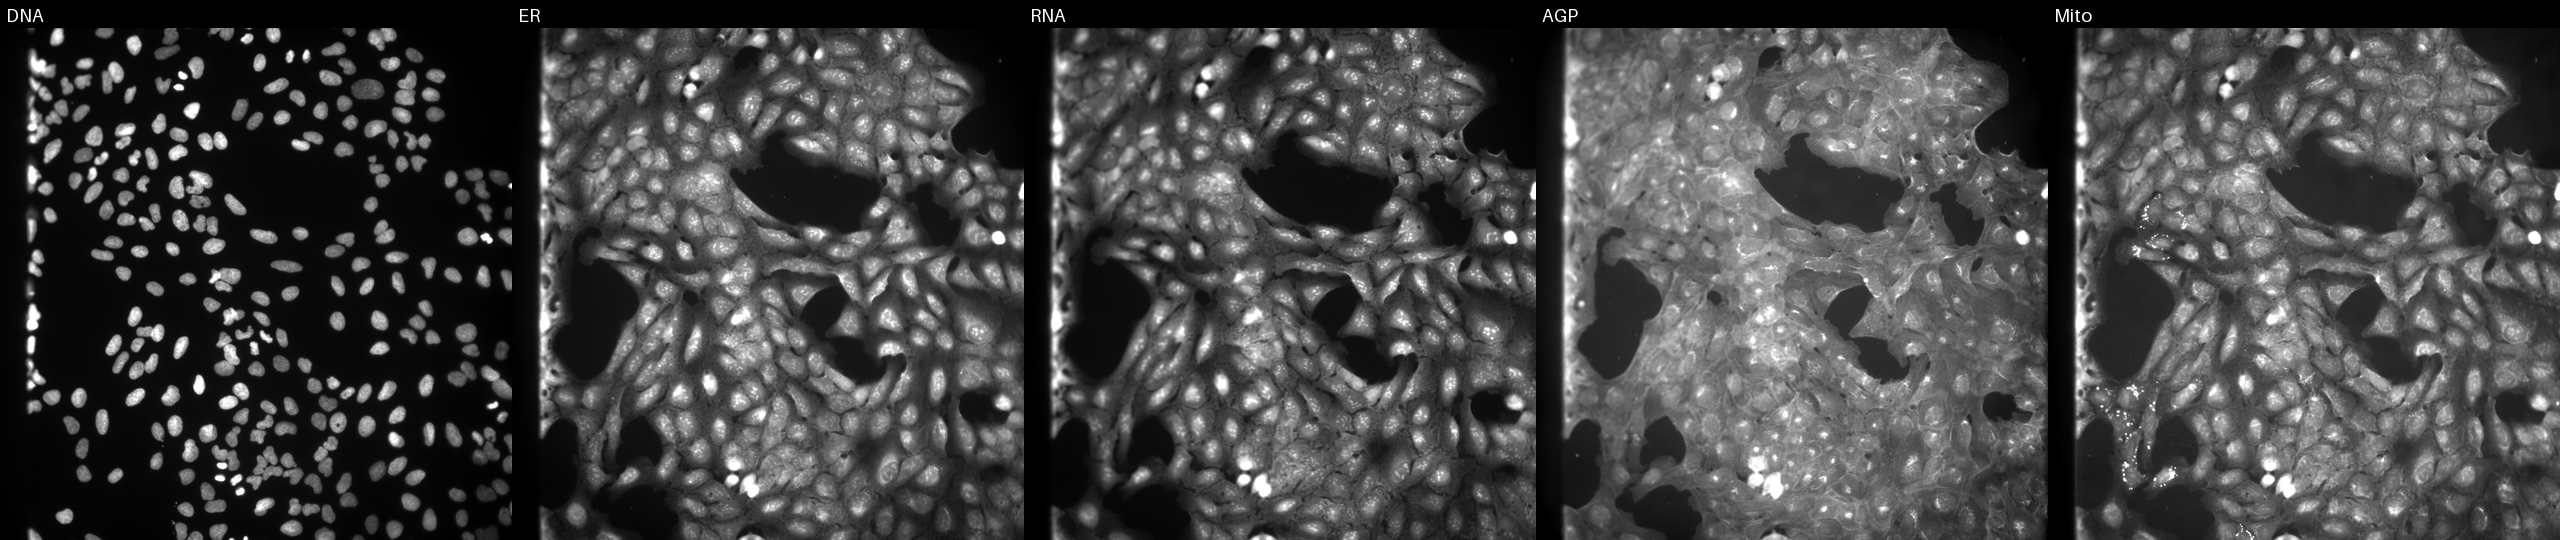
This image strip shows the five Cell Painting channels for a single field of U2OS cells perturbed with a small-molecule compound (InChIKey ANSLSYSYRAEXOT-UHFFFAOYSA-N). From left to right: Hoechst 33342, concanavalin A, SYTO 14, phalloidin and WGA, MitoTracker.